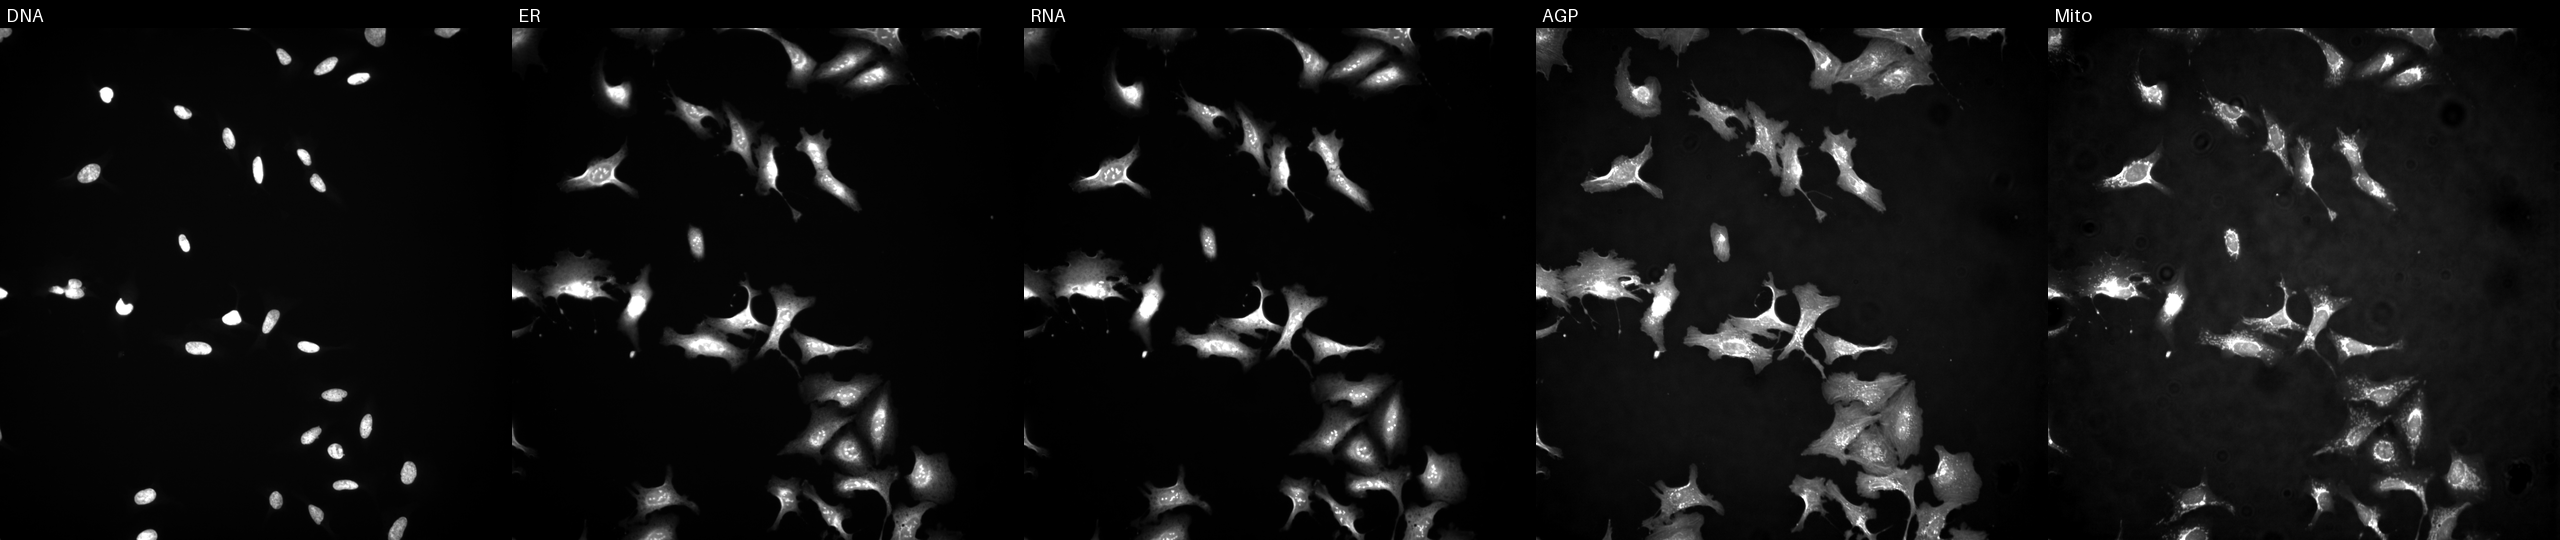
JUMP Cell Painting — ORF plate. U2OS cells transduced with an ORF construct for JAK2 (JUMP id JCP2022_913707). From left to right: Hoechst 33342, concanavalin A, SYTO 14, phalloidin and WGA, MitoTracker.